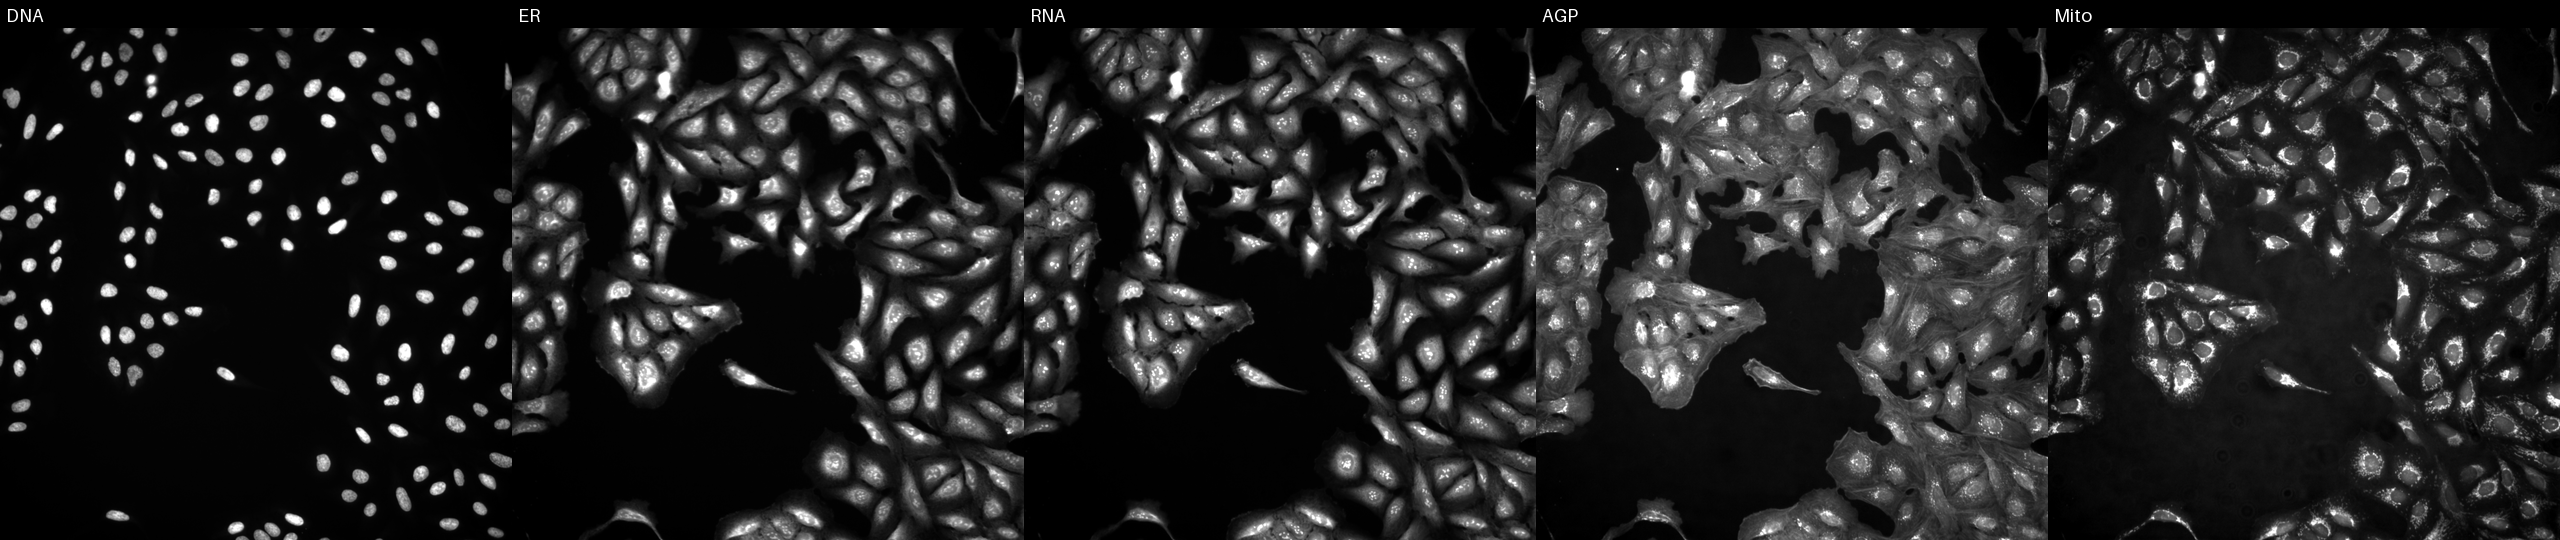
Five-channel Cell Painting image of U2OS cells untreated (empty-well control). From left to right: DNA (nuclei); ER (endoplasmic reticulum); RNA (nucleoli and cytoplasmic RNA); AGP (actin cytoskeleton, Golgi, and plasma membrane); Mito (mitochondria).